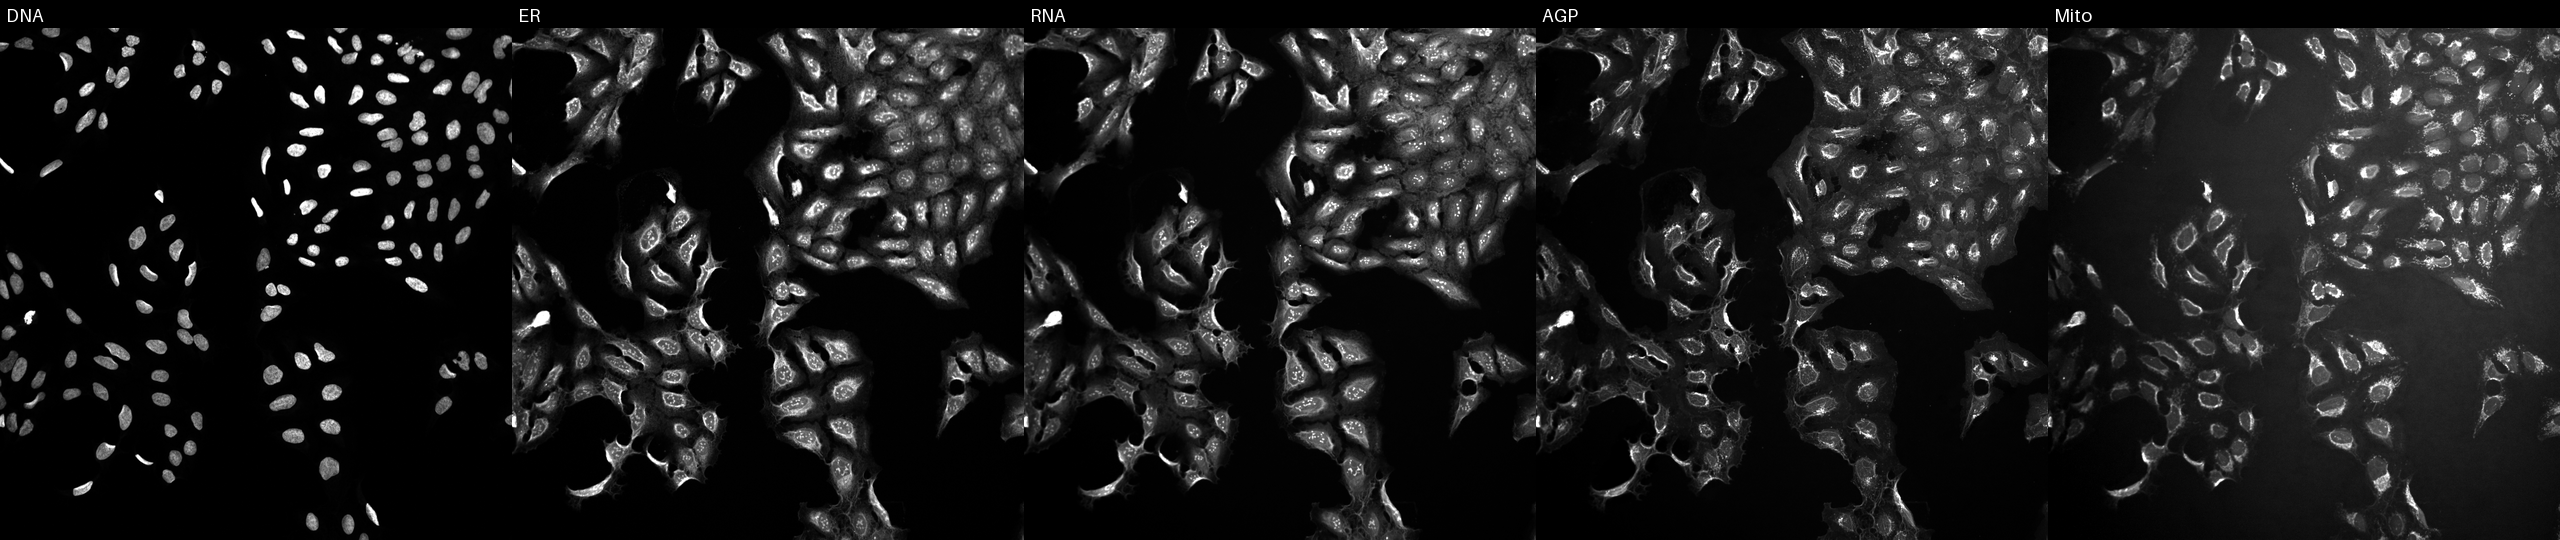
U2OS cells, Cell Painting assay, perturbed with a small-molecule compound (InChIKey VFSVKVQMZDJFQX-UHFFFAOYSA-N) (JUMP id JCP2022_093678). The five panels, left to right, show Hoechst 33342, concanavalin A, SYTO 14, phalloidin and WGA, MitoTracker. Each panel is percentile-stretched 16-bit fluorescence.